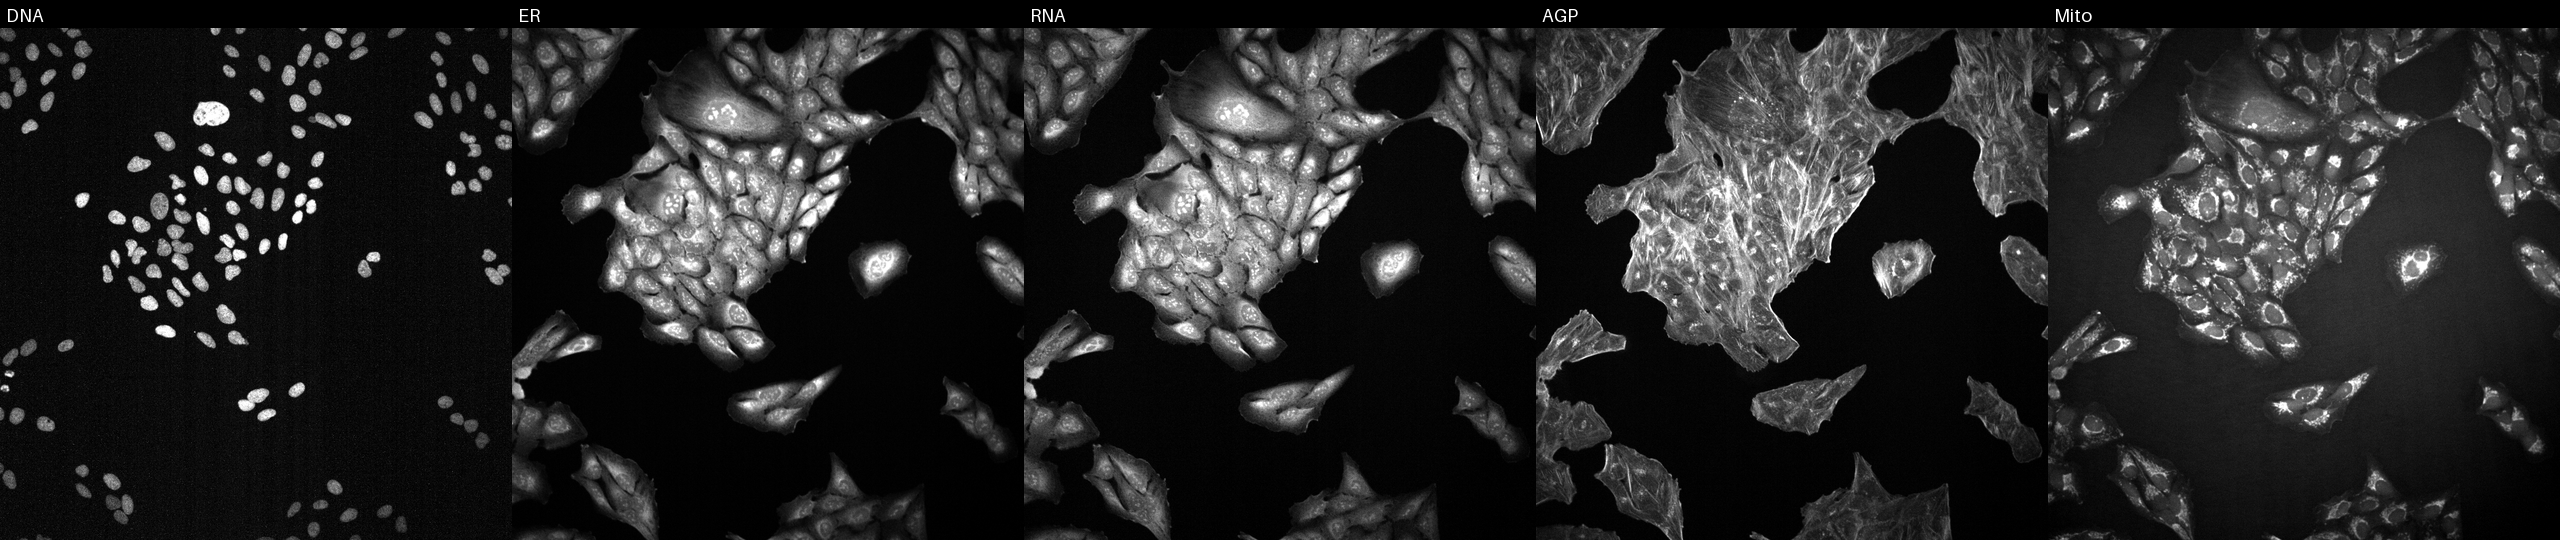
This image strip shows the five Cell Painting channels for a single field of U2OS cells exposed to a small-molecule compound (InChIKey MXJWRABVEGLYDG-UHFFFAOYSA-N) [SMILES: CCCCOc1ccc(CC(O)=NO)cc1]. Channels (left→right): DNA (nuclei); ER (endoplasmic reticulum); RNA (nucleoli and cytoplasmic RNA); AGP (actin cytoskeleton, Golgi, and plasma membrane); Mito (mitochondria).